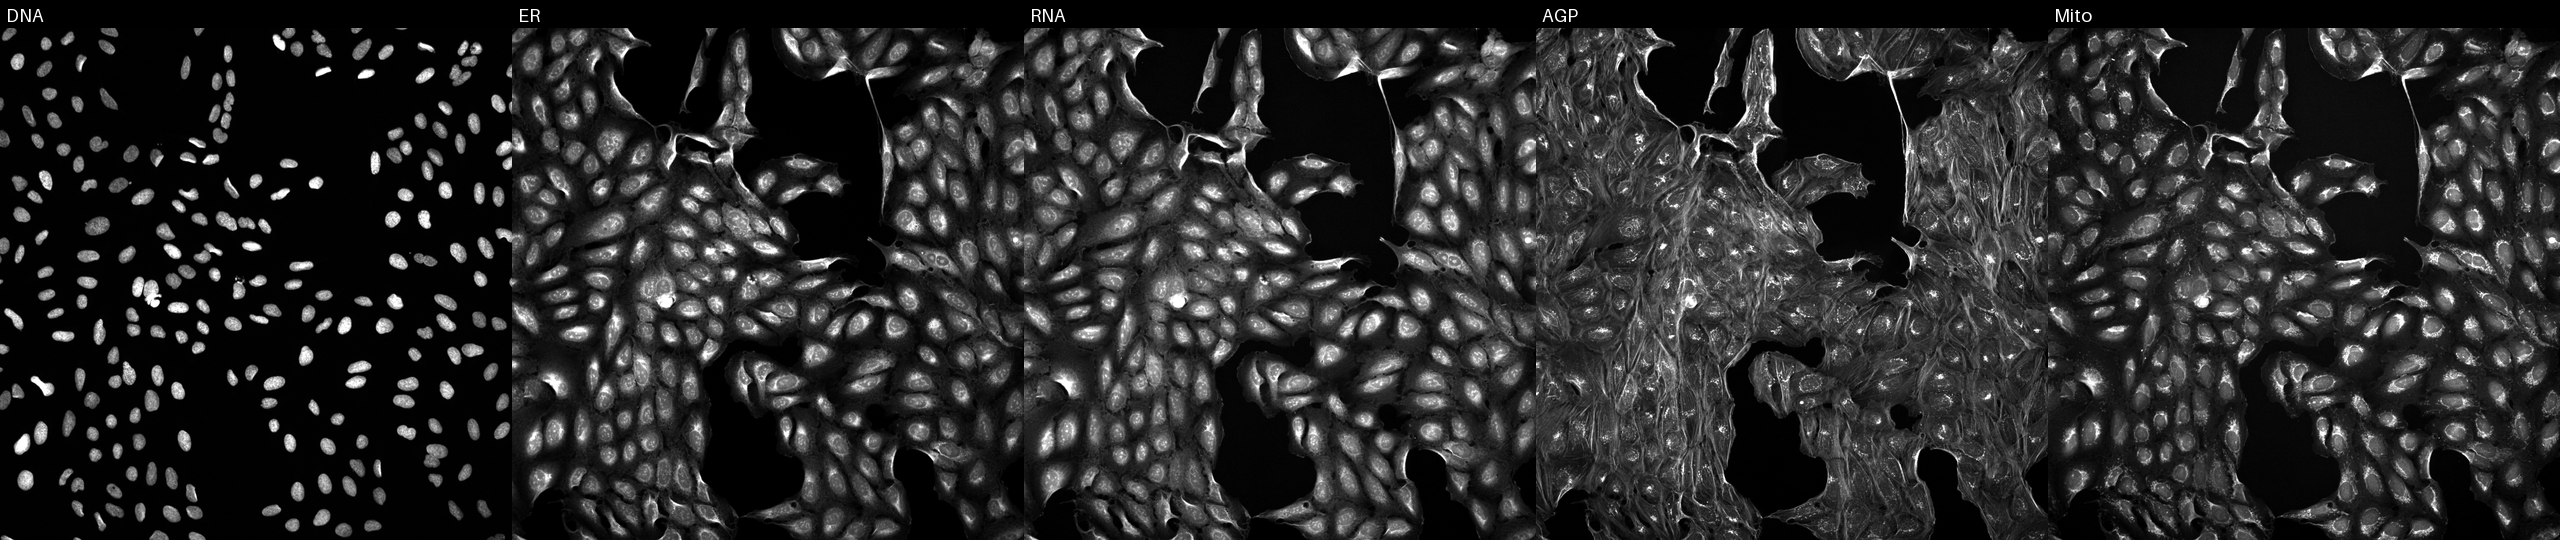
U2OS cells, Cell Painting assay, perturbed with a small-molecule compound (InChIKey CDJNNOJINJAXPV-UHFFFAOYSA-N) [SMILES: Cc1cc(-c2nc(-c3ccc(OC(F)(F)F)cc3)no2)nn1Cc1ccnc(N2CCN(C3CC3)CC2)c1]. Panels show, left to right, Hoechst 33342, concanavalin A, SYTO 14, phalloidin and WGA, MitoTracker. Each panel is percentile-stretched 16-bit fluorescence.